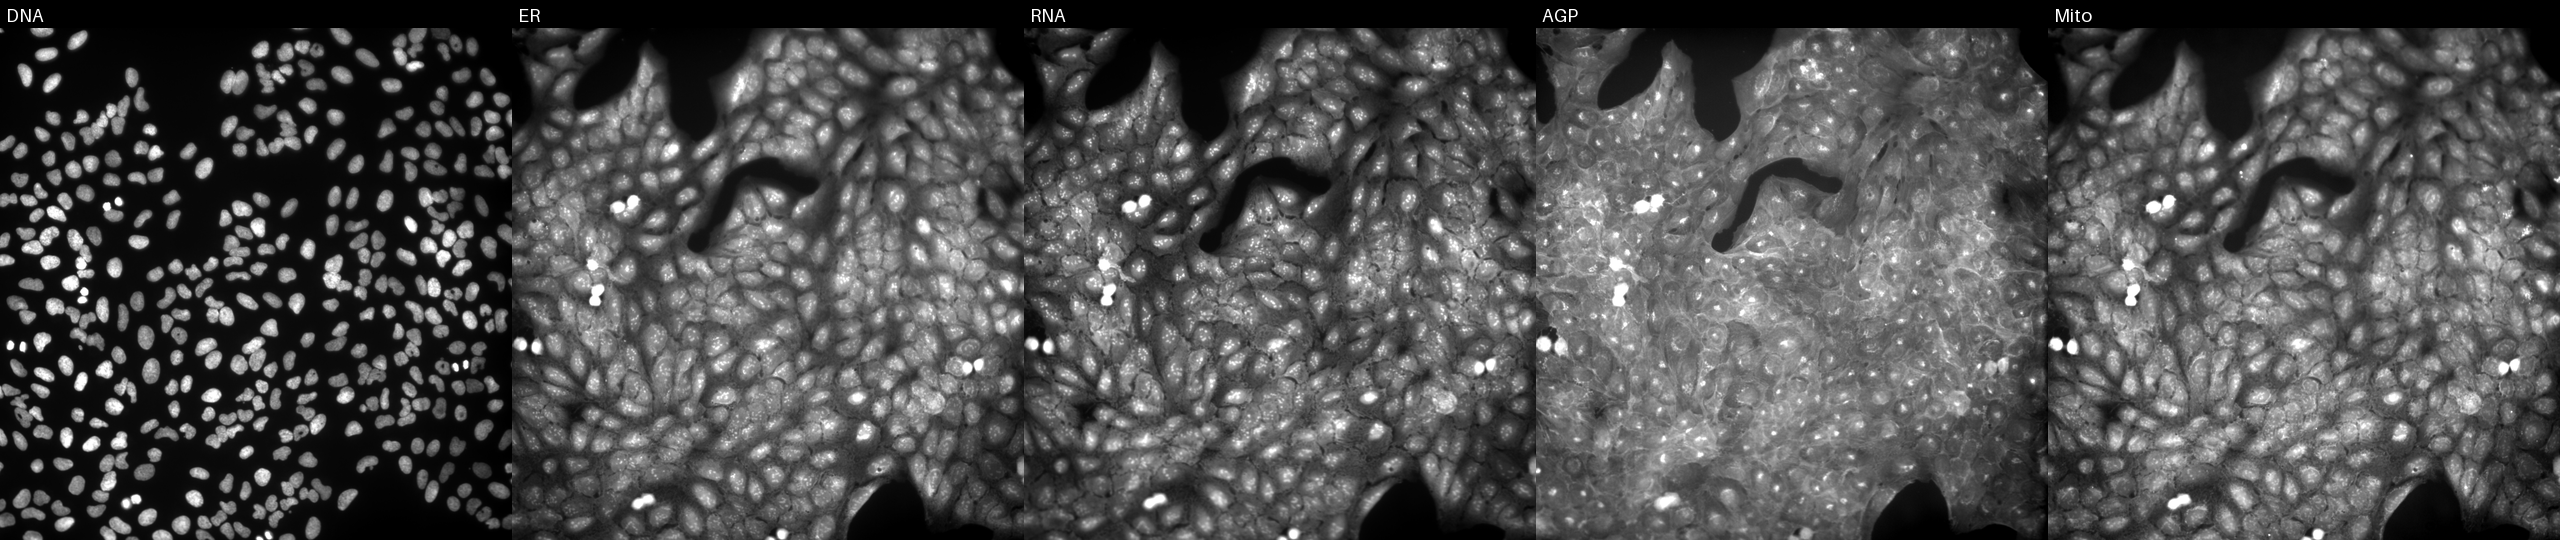
Panels show, left to right, DNA (nuclei); ER (endoplasmic reticulum); RNA (nucleoli and cytoplasmic RNA); AGP (actin cytoskeleton, Golgi, and plasma membrane); Mito (mitochondria). U2OS osteosarcoma cells treated with a small-molecule compound (InChIKey JPWAUTRDHFNTRD-UHFFFAOYSA-N) [SMILES: Brc1ccc(C2=Nc3cccc4cccc(c34)N2)o1]. Cell Painting assay, JUMP-CP dataset.